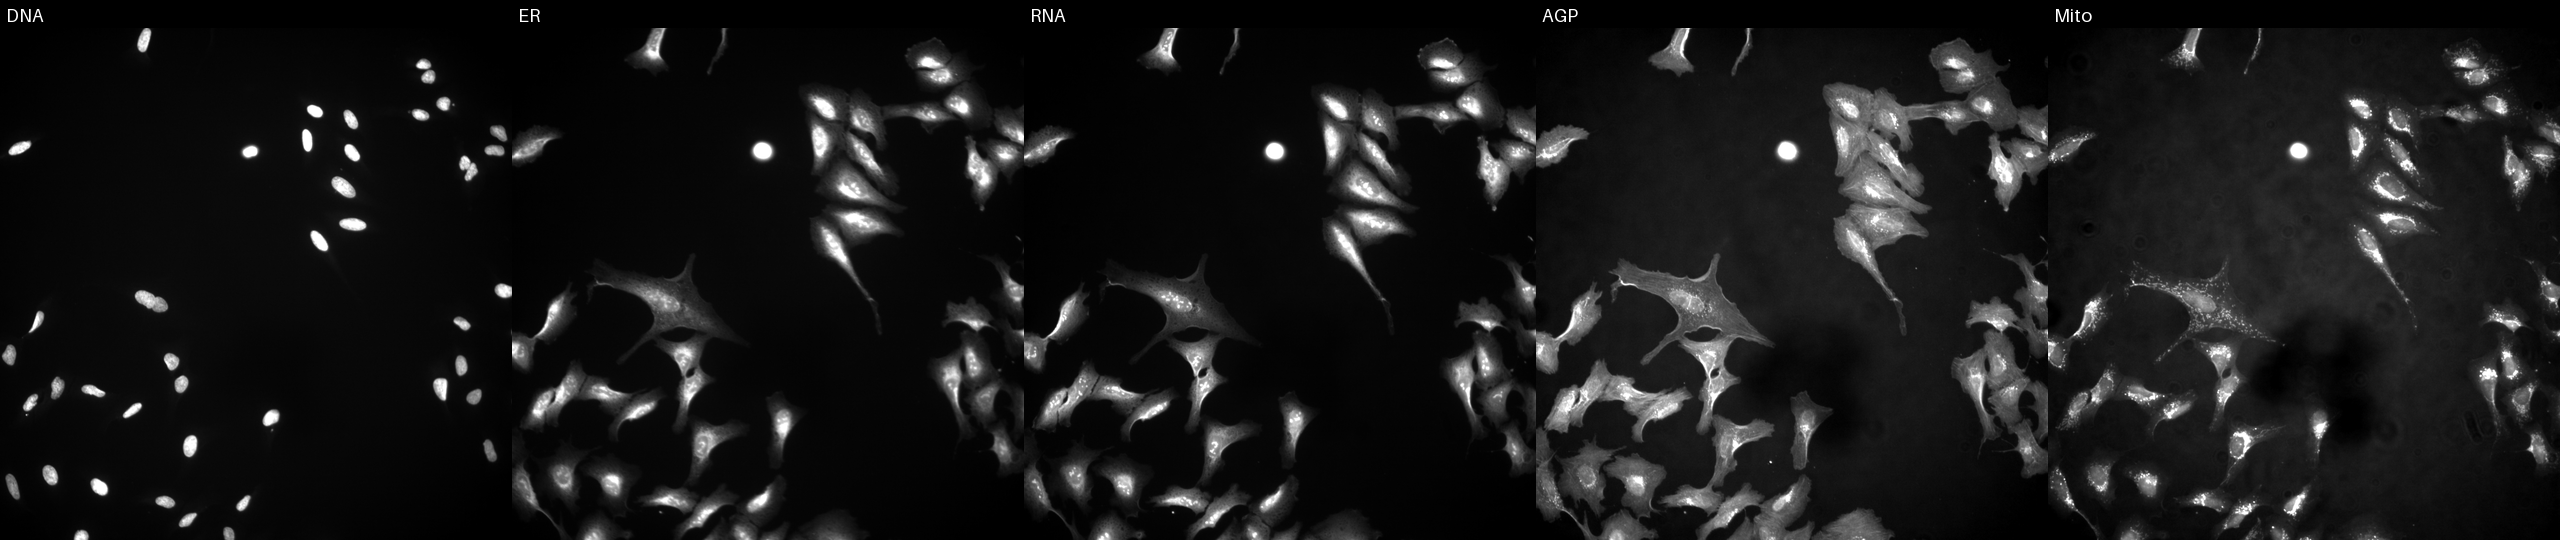
Five-channel Cell Painting image of U2OS cells transduced with an ORF construct for GADD45GIP1. From left to right: Hoechst 33342, concanavalin A, SYTO 14, phalloidin and WGA, MitoTracker. Source 4, plate BR00124790, well N12.